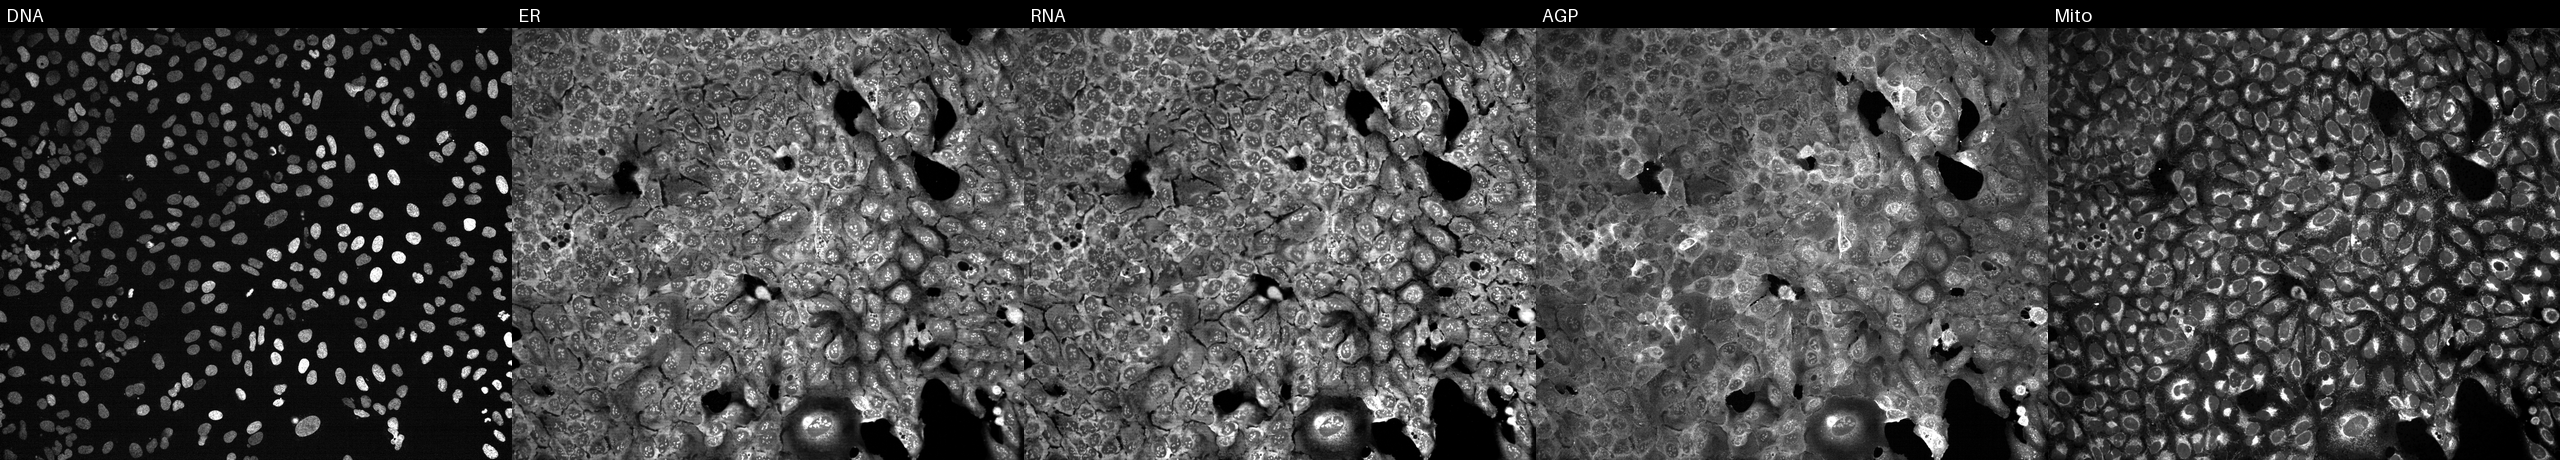
Channels (left→right): DNA, ER, RNA, AGP, and Mito. U2OS osteosarcoma cells following CRISPR knockout of SMPD2 (JUMP id JCP2022_806647). Cell Painting assay, JUMP-CP dataset.